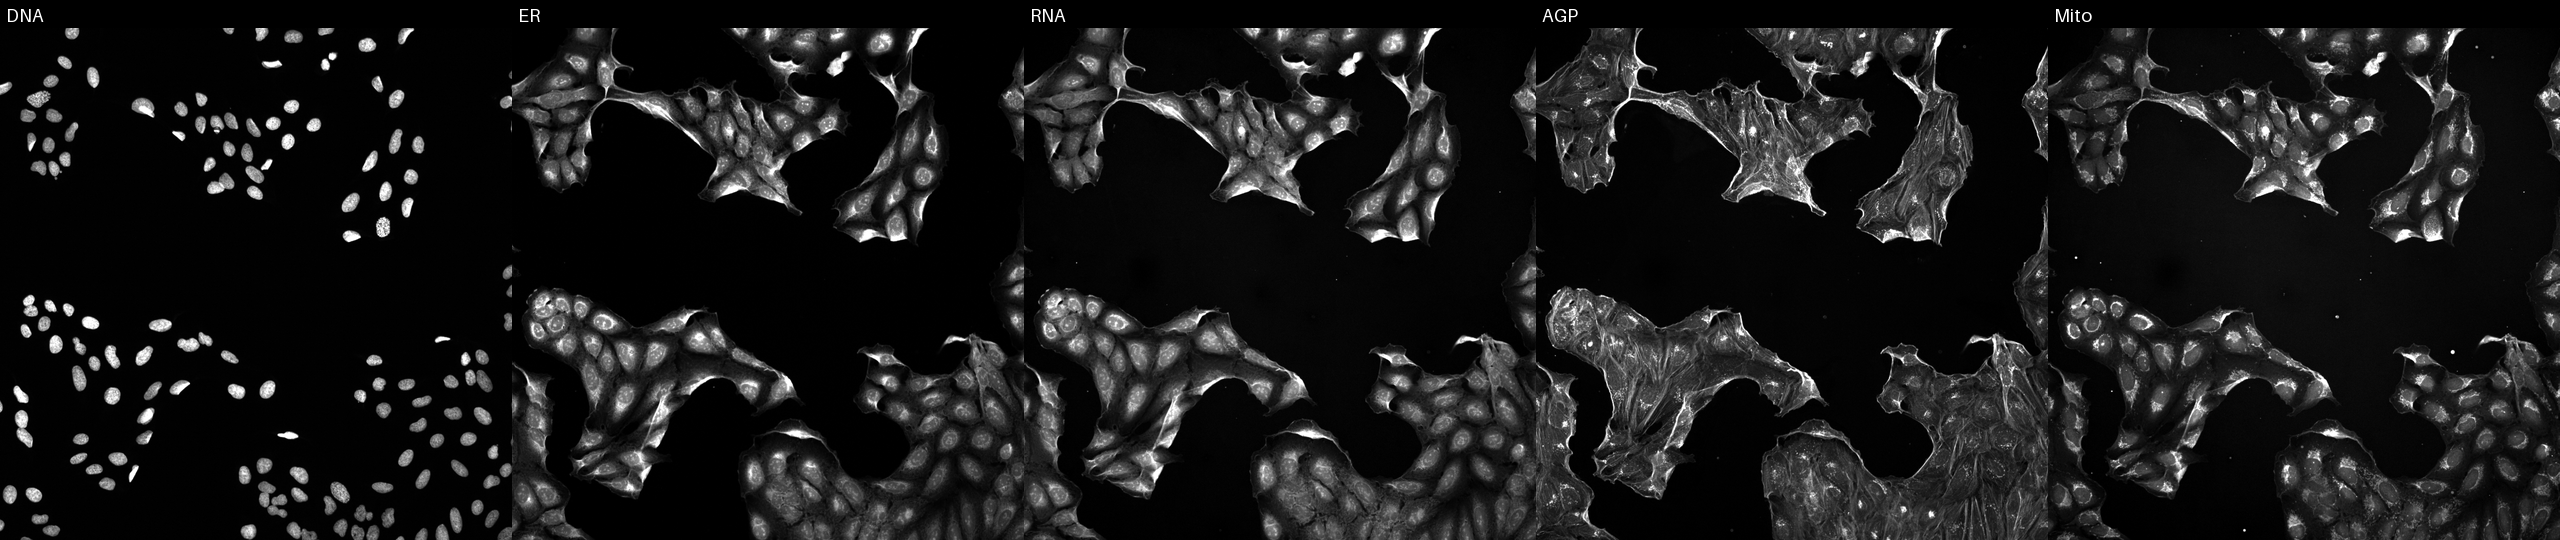
U2OS cells, Cell Painting assay, treated with a small-molecule compound (InChIKey WPEWQEMJFLWMLV-UHFFFAOYSA-N) (JUMP id JCP2022_100264). The five panels, left to right, show DNA, ER, RNA, AGP, and Mito. Each panel is percentile-stretched 16-bit fluorescence. Source 5, plate ACPJUM051, well A07.